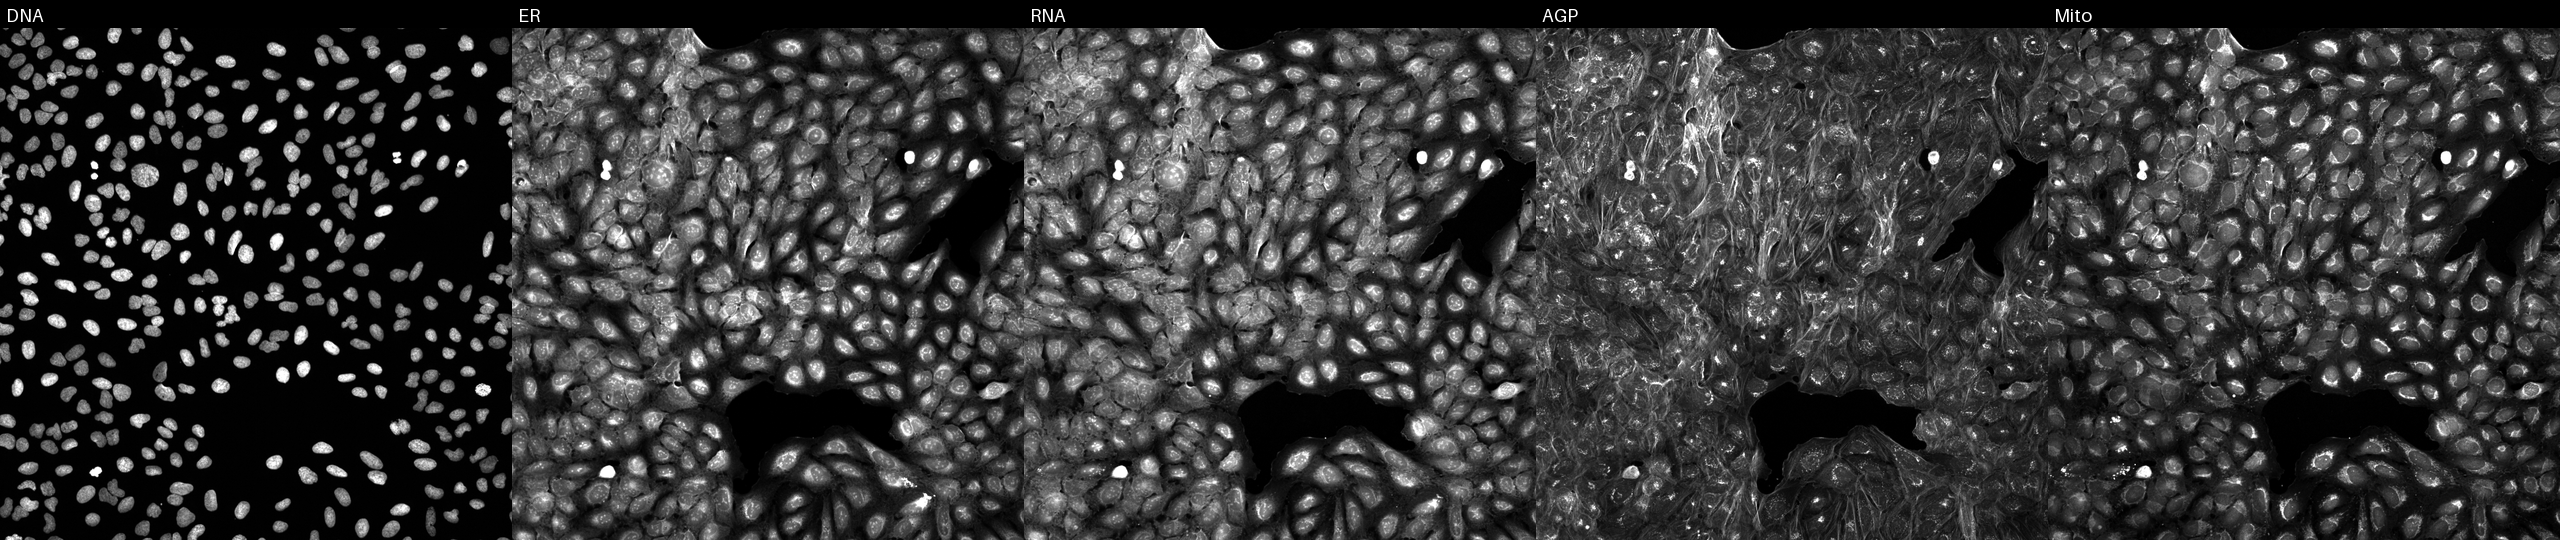
High-content fluorescence microscopy (Cell Painting). Cell line: U2OS. Perturbation: perturbed with a small-molecule compound (InChIKey SZGVQLHULOWULH-UHFFFAOYSA-N) [SMILES: CC(C)Cc1nc(CN2CCc3ncnc(N(C)C)c3C2)no1]. From left to right: DNA, ER, RNA, AGP, and Mito.